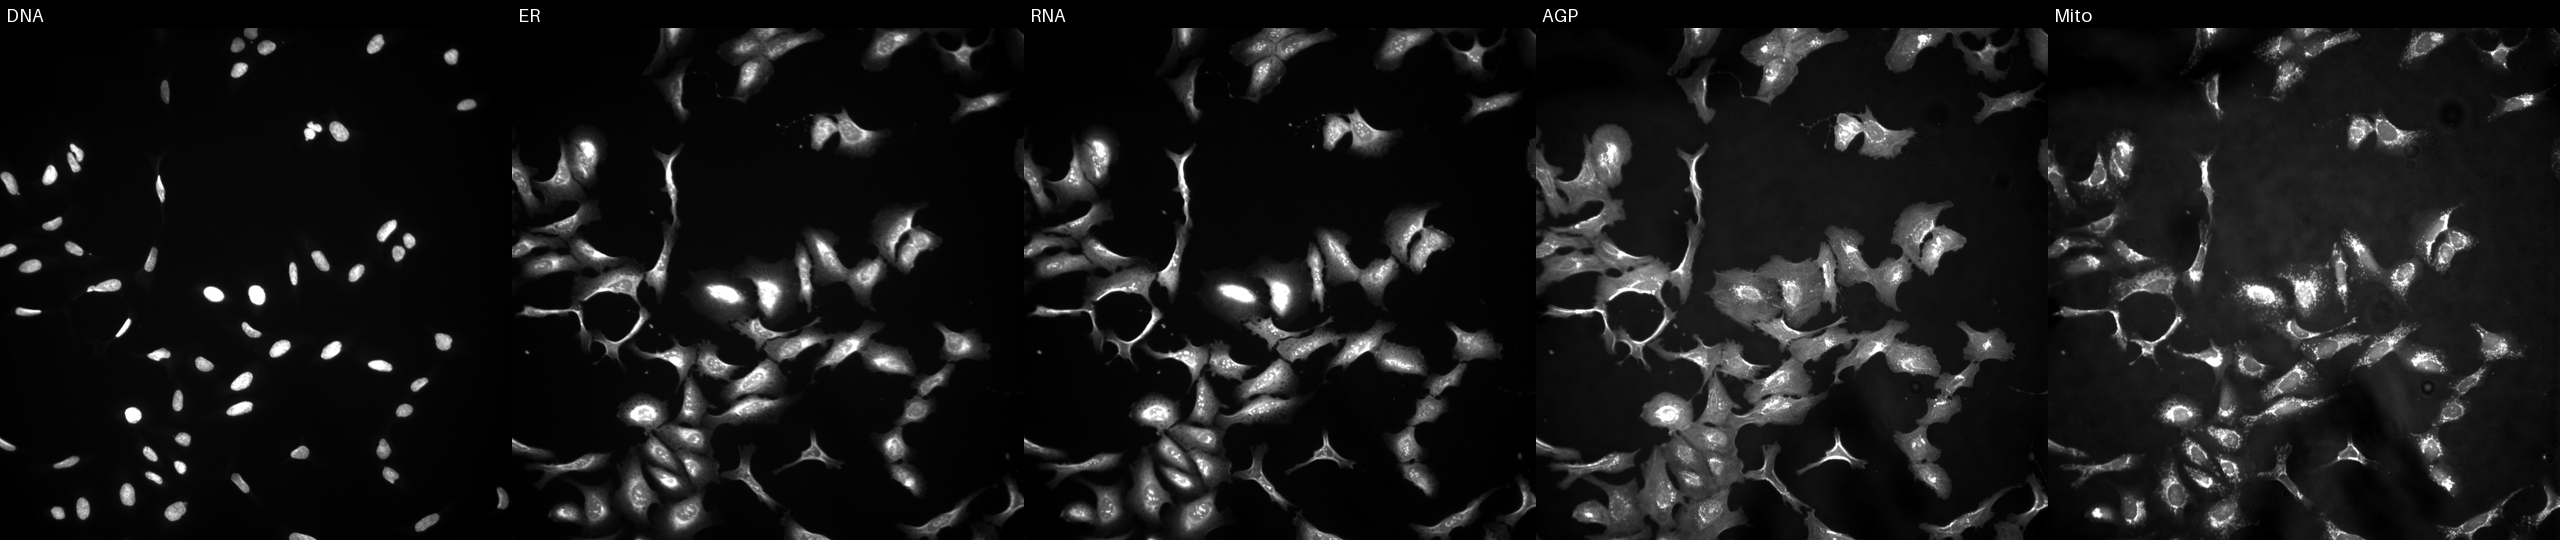
U2OS cells, Cell Painting assay, overexpressing LXN via ORF transduction (JUMP id JCP2022_914900). From left to right: DNA, ER, RNA, AGP, and Mito. Each panel is percentile-stretched 16-bit fluorescence.